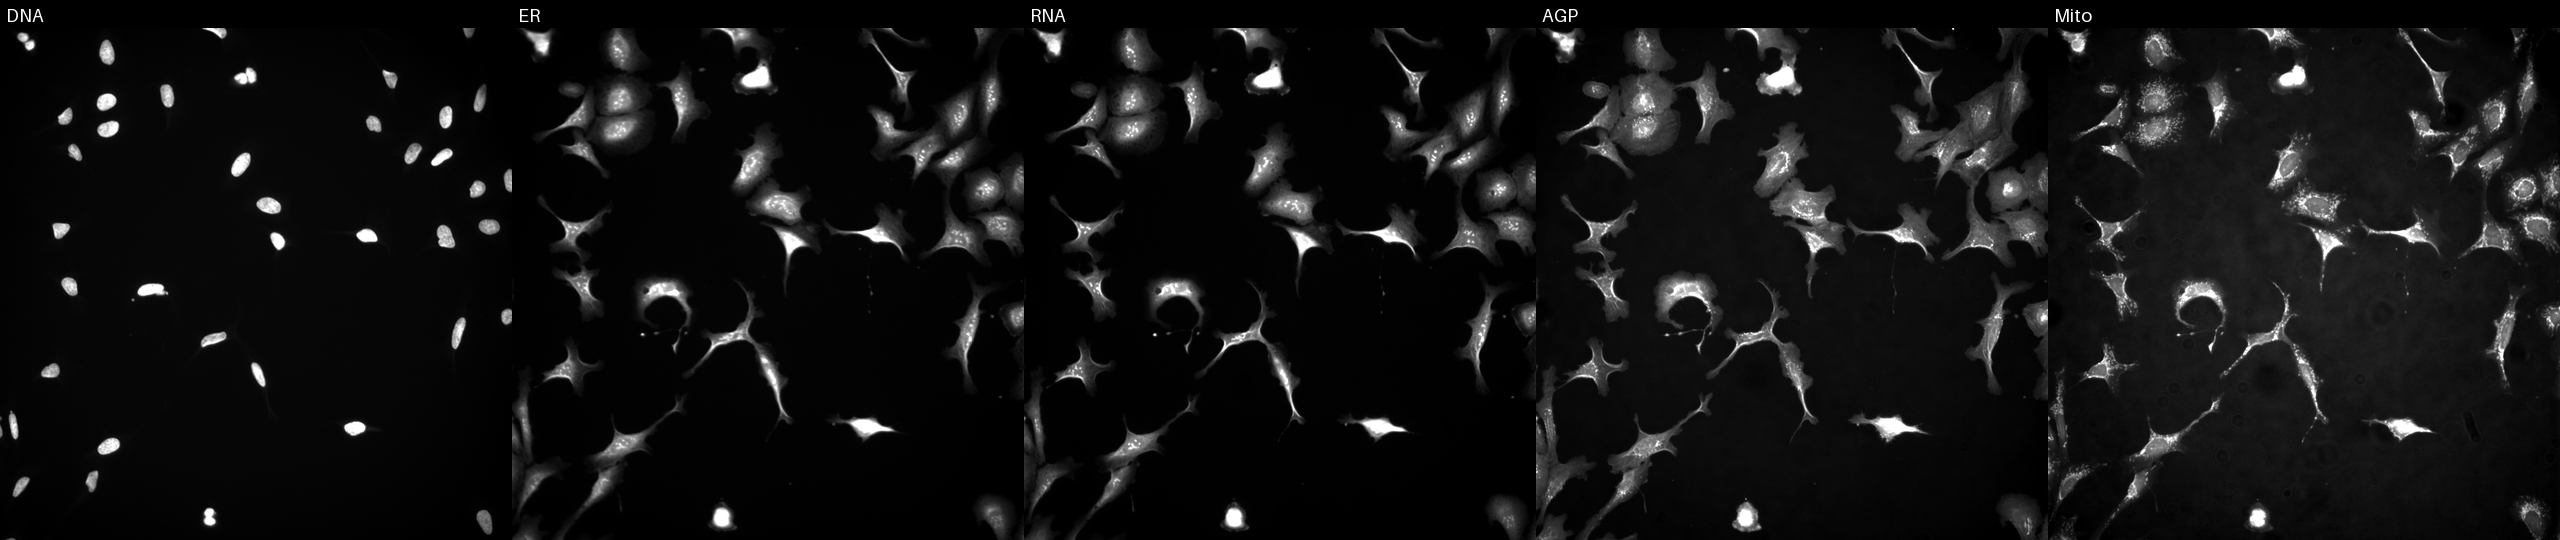
Five-channel Cell Painting image of U2OS cells with TERF2IP overexpressed (ORF) (JUMP id JCP2022_907824). From left to right: DNA, ER, RNA, AGP, and Mito. Source 4, plate BR00124787, well K01.